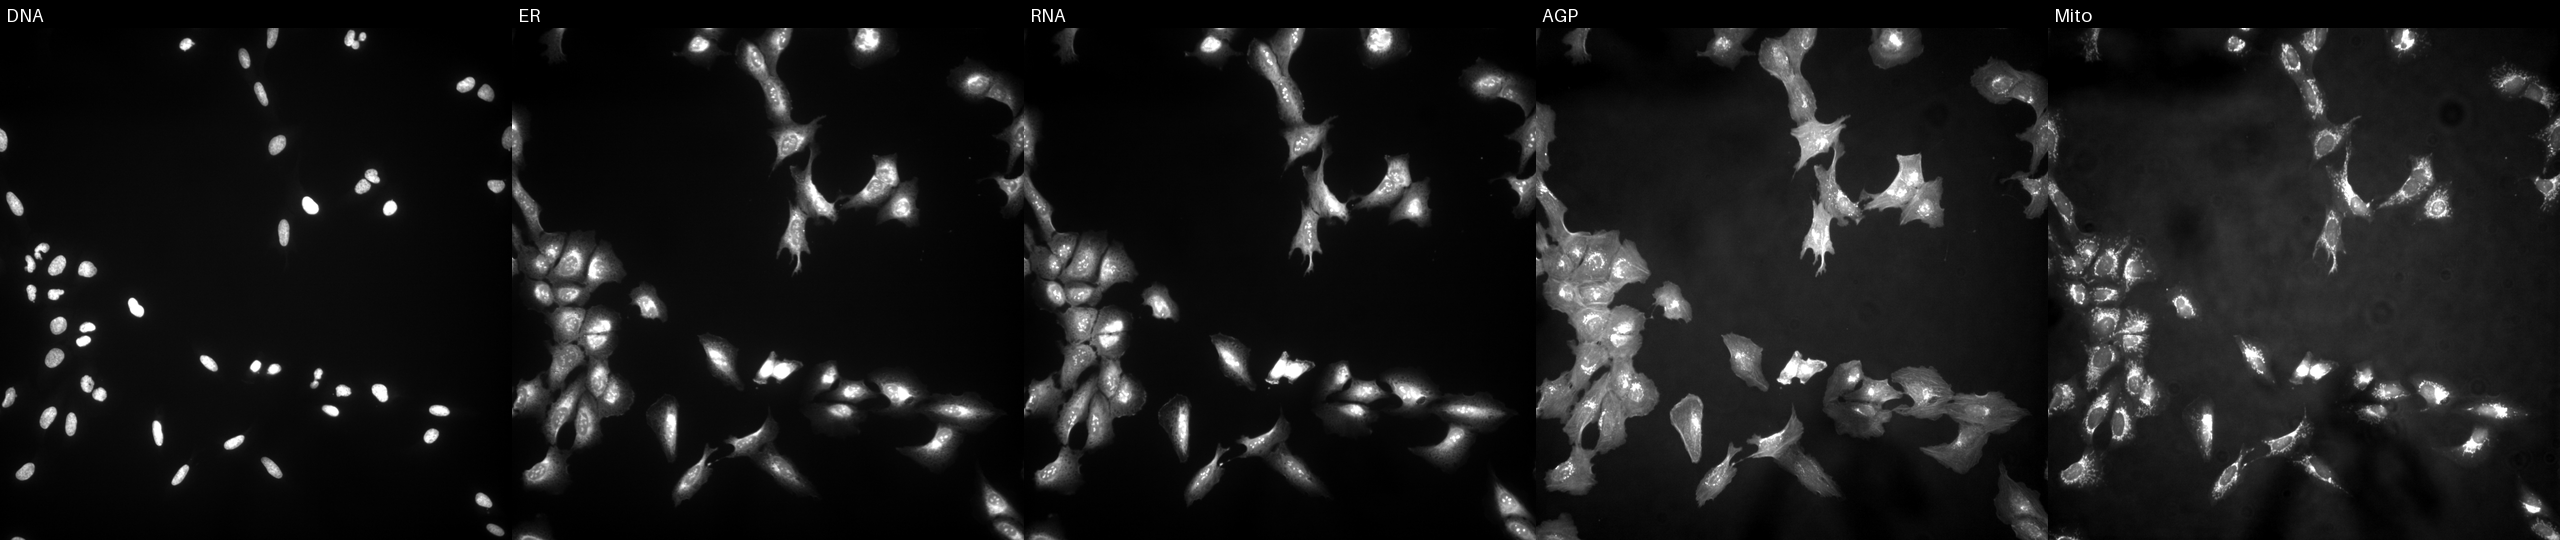
This image strip shows the five Cell Painting channels for a single field of U2OS cells with TCN2 overexpressed (ORF) (JUMP id JCP2022_901537). The five panels, left to right, show Hoechst 33342, concanavalin A, SYTO 14, phalloidin and WGA, MitoTracker.